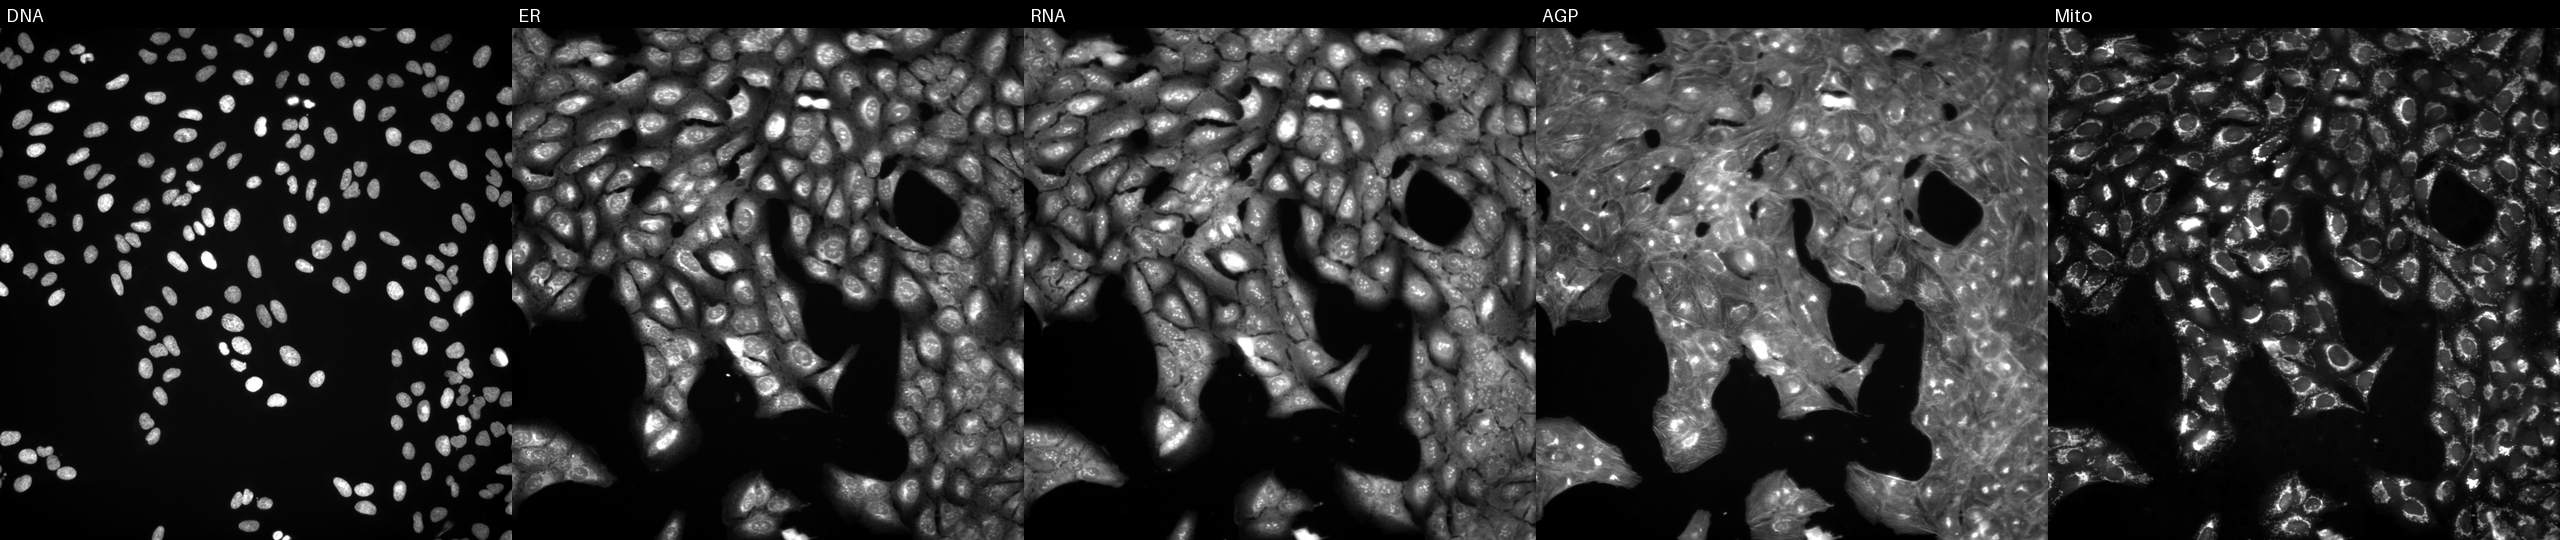
This image strip shows the five Cell Painting channels for a single field of U2OS cells exposed to a small-molecule compound (InChIKey BAYNTGHSPRWRGK-UHFFFAOYSA-N) (JUMP id JCP2022_005116). From left to right: Hoechst 33342, concanavalin A, SYTO 14, phalloidin and WGA, MitoTracker.